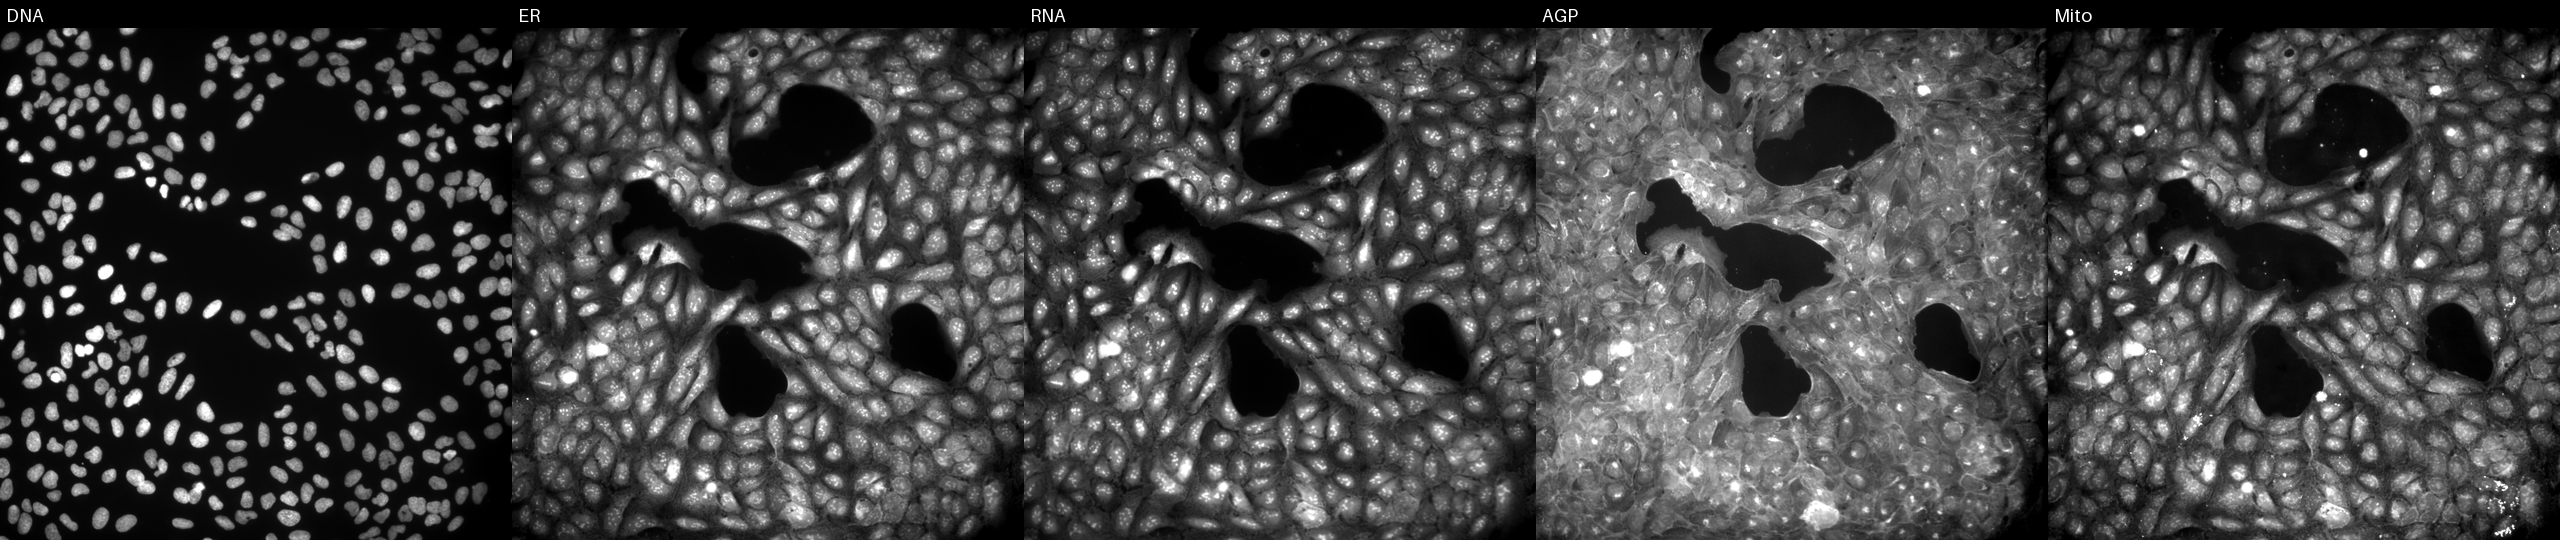
This image strip shows the five Cell Painting channels for a single field of U2OS cells perturbed with a small-molecule compound [SMILES: Cc1ccc(OCC(O)Cn2c(=N)n(CCN3CCOCC3)c3ccccc32)cc1]. Channels (left→right): DNA, ER, RNA, AGP, and Mito. Source 9, plate GR00003381, well AF22.